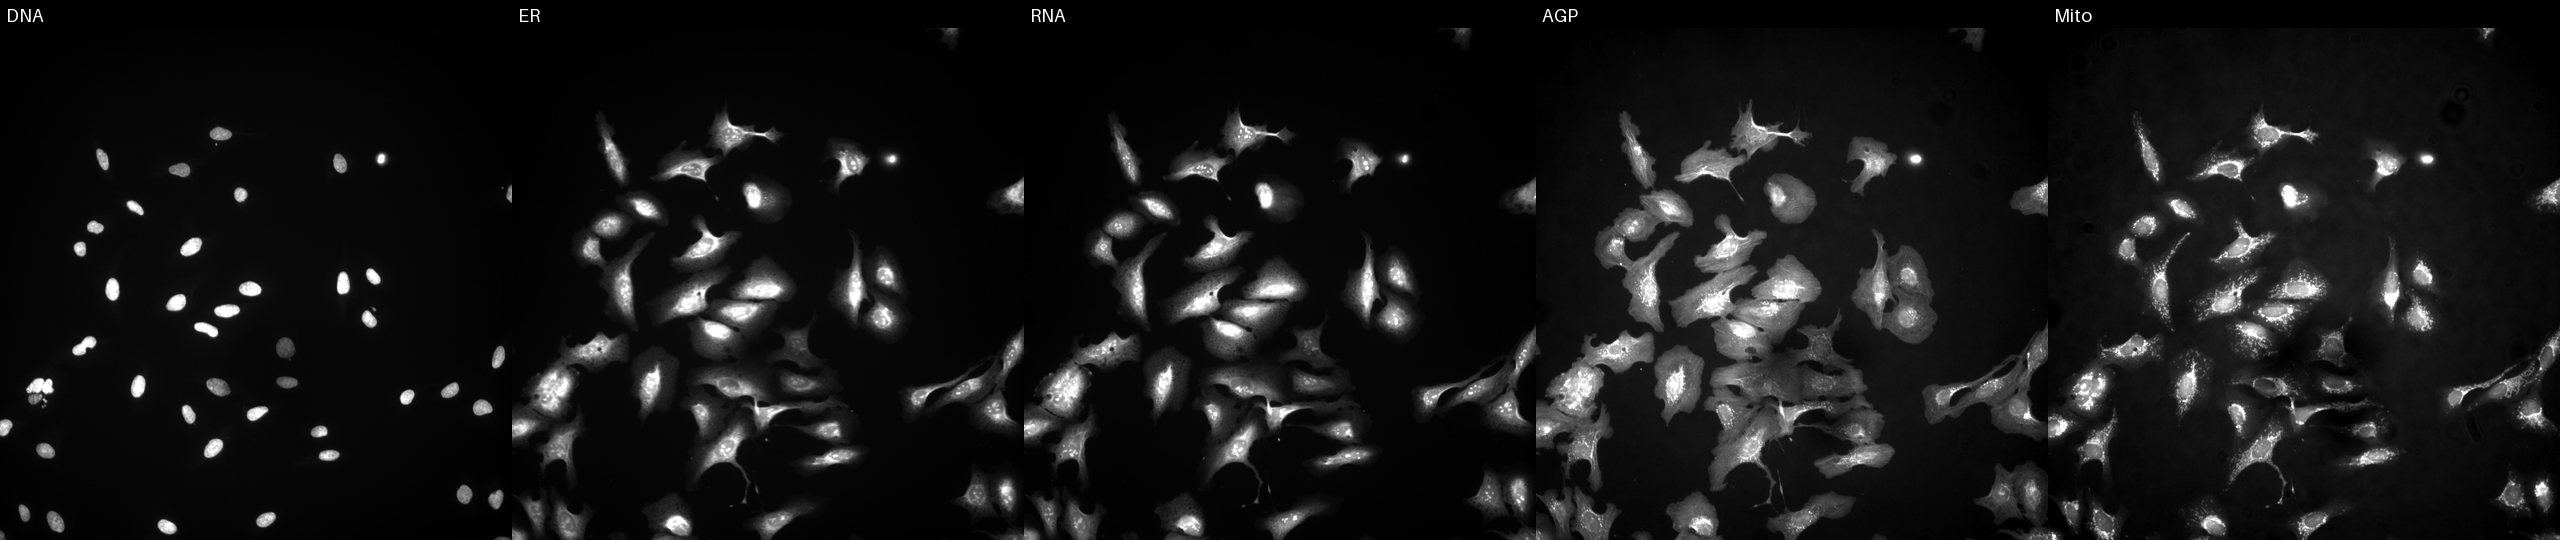
JUMP Cell Painting — ORF plate. U2OS cells in an empty control well (no perturbation) (JUMP id JCP2022_999999). From left to right: Hoechst 33342, concanavalin A, SYTO 14, phalloidin and WGA, MitoTracker.